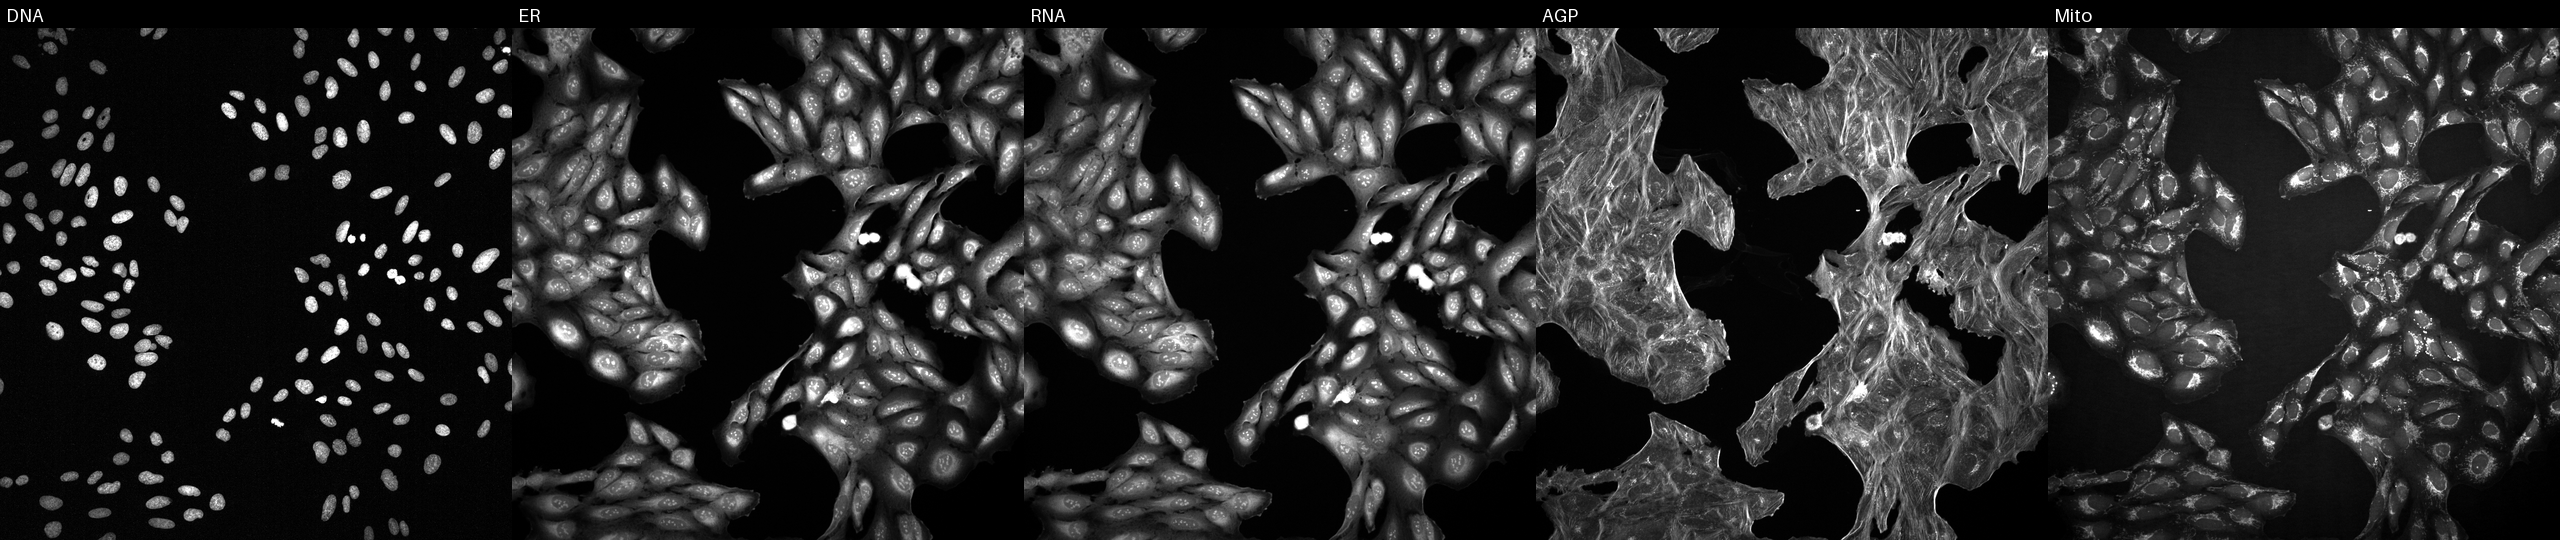
High-content fluorescence microscopy (Cell Painting). Cell line: U2OS. Perturbation: treated with a small-molecule compound (InChIKey PBDFNIURQXFXGM-UHFFFAOYSA-N) [SMILES: Cc1ccc(-c2csc(C=Cc3cc(Br)c(O)c(Br)c3)n2)cc1] (JUMP id JCP2022_067444). Panels show, left to right, Hoechst 33342, concanavalin A, SYTO 14, phalloidin and WGA, MitoTracker. Source 2, plate 1053601756, well M05.